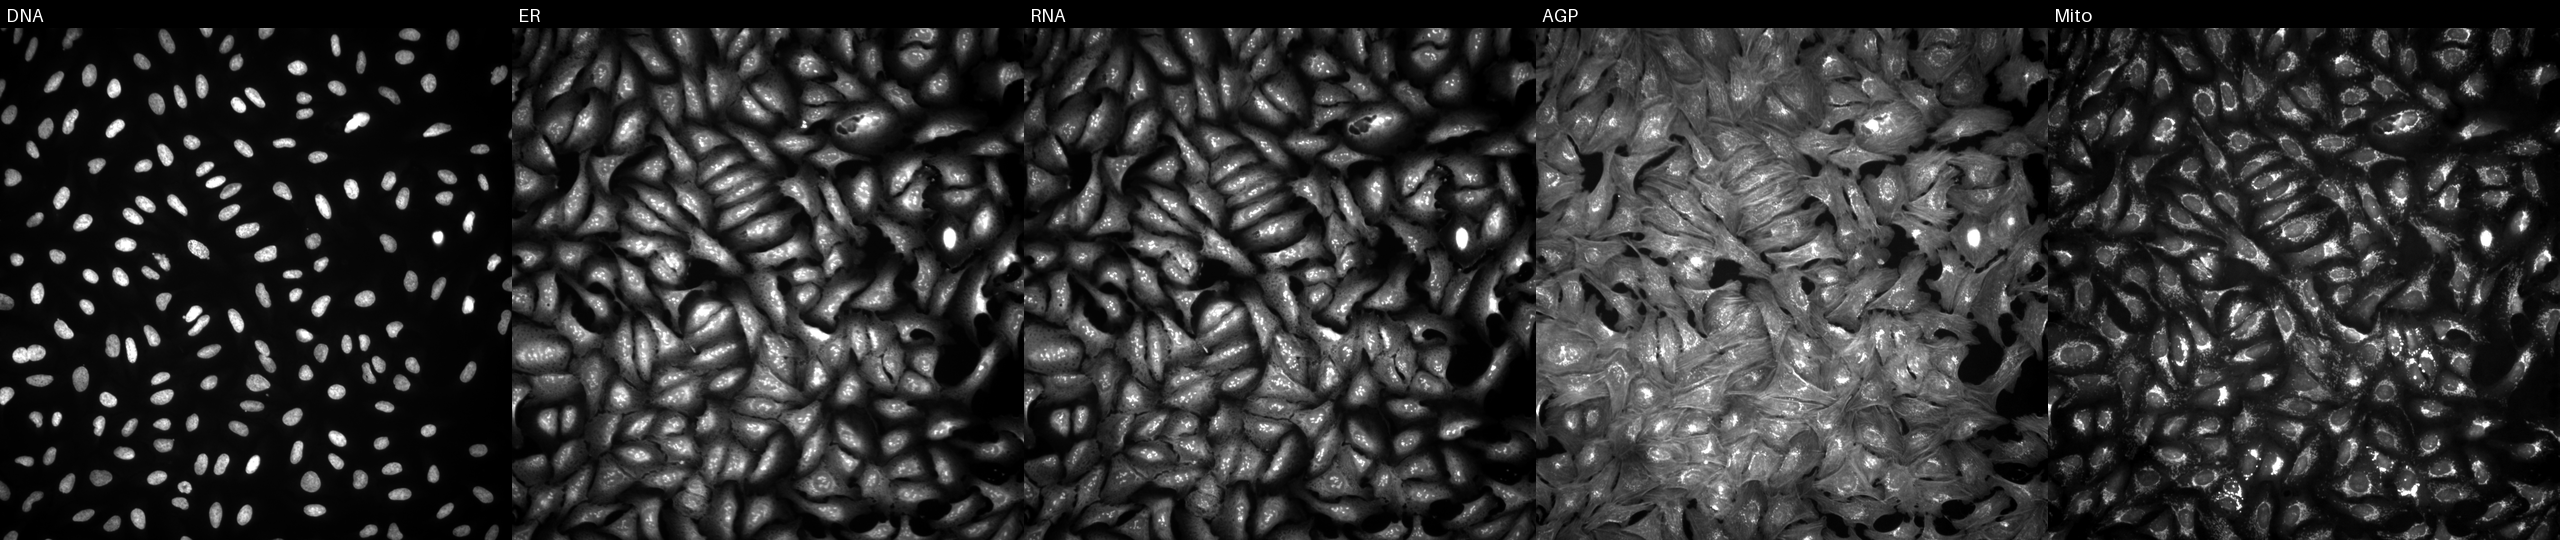
JUMP Cell Painting — ORF plate. U2OS cells overexpressing FASTK via ORF transduction. Panels show, left to right, DNA, ER, RNA, AGP, and Mito. Source 4, plate BR00124784, well O10.